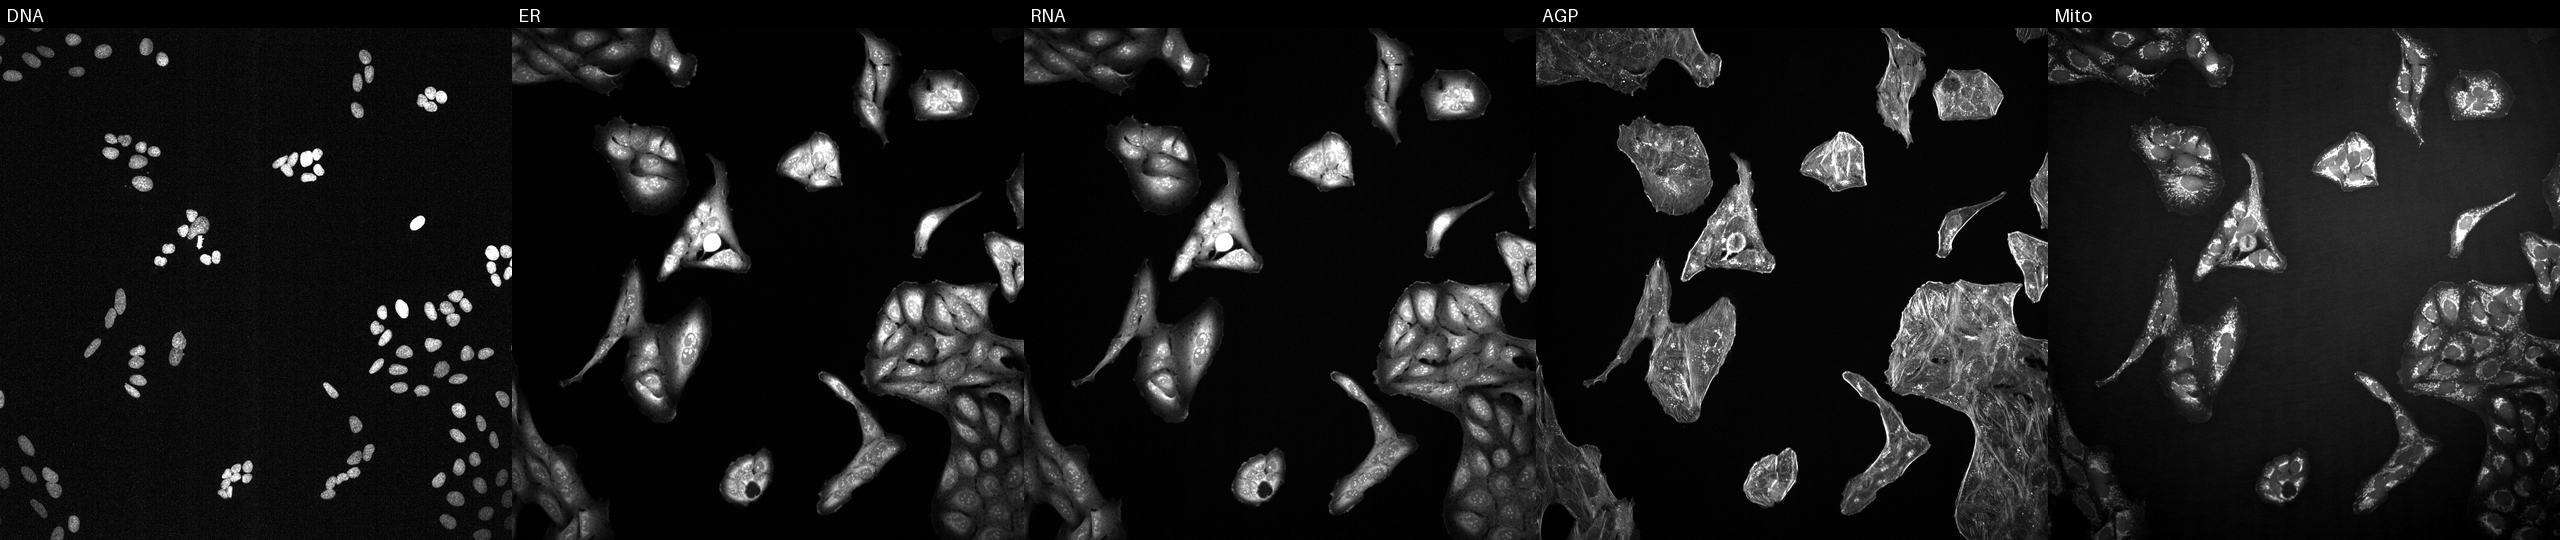
JUMP Cell Painting — TARGET2 plate. U2OS cells treated with a small-molecule compound. Panels show, left to right, DNA (nuclei); ER (endoplasmic reticulum); RNA (nucleoli and cytoplasmic RNA); AGP (actin cytoskeleton, Golgi, and plasma membrane); Mito (mitochondria).